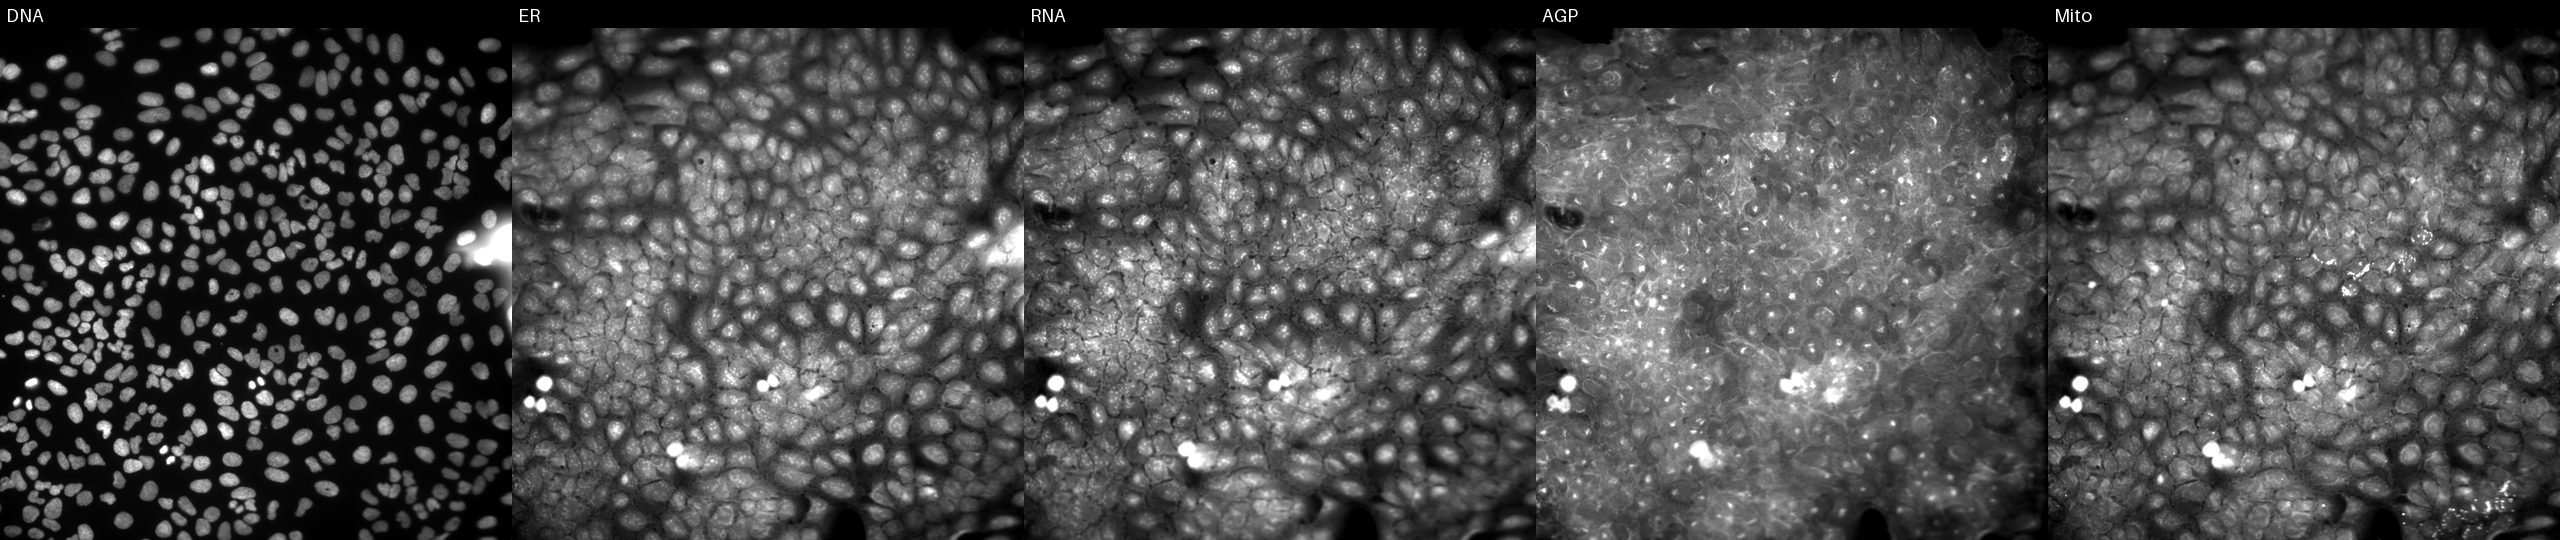
U2OS cells, Cell Painting assay, exposed to a small-molecule compound (InChIKey GCVAQUZPSUFJLK-UHFFFAOYSA-N). From left to right: Hoechst 33342, concanavalin A, SYTO 14, phalloidin and WGA, MitoTracker. Each panel is percentile-stretched 16-bit fluorescence. Source 9, plate GR00003381, well AD35.